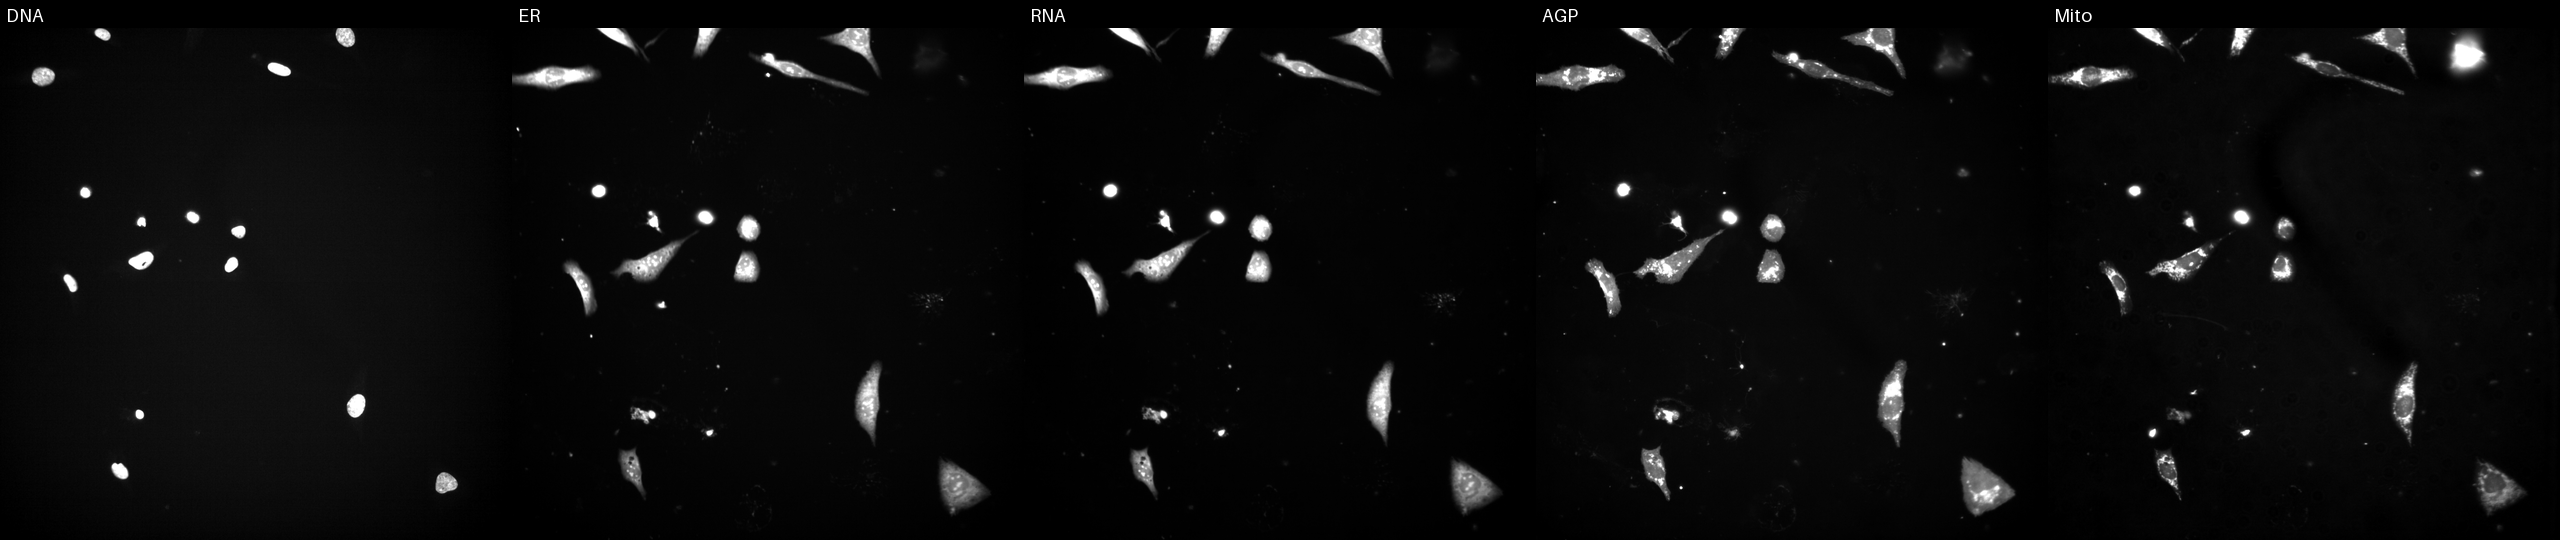
Channels (left→right): DNA, ER, RNA, AGP, and Mito. U2OS osteosarcoma cells exposed to a small-molecule compound (InChIKey BBDGBGOVJPEFBT-UHFFFAOYSA-N) [SMILES: c1cc(-c2cnn3cc(-c4ccc(N5CCNCC5)cc4)cnc23)c2cccnc2c1]. Cell Painting assay, JUMP-CP dataset. Source 3, plate JCPQC053, well I01.